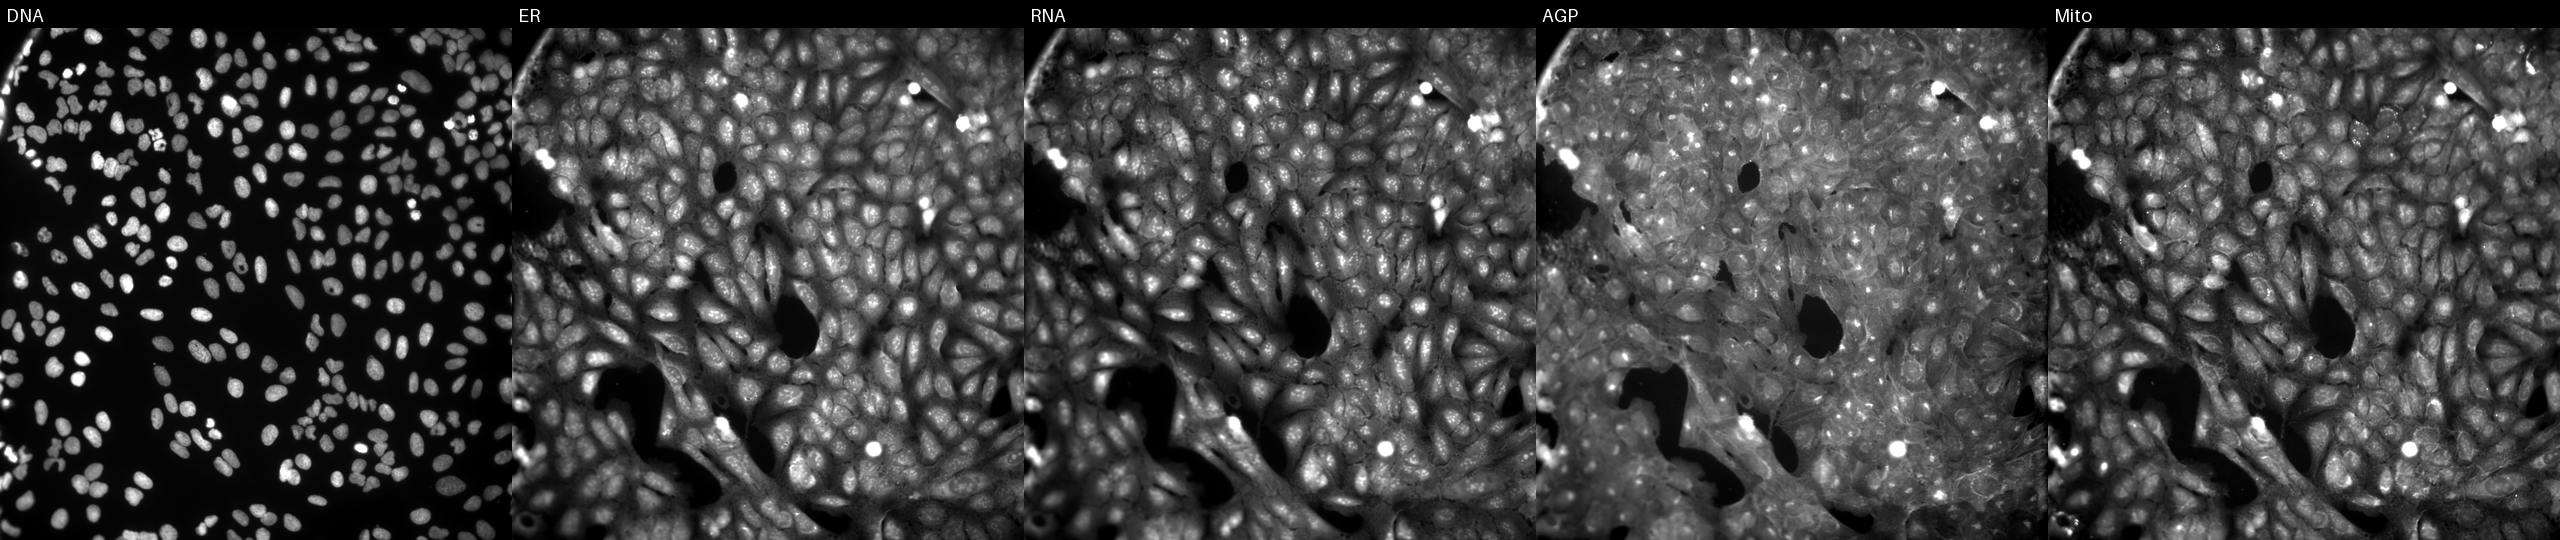
U2OS cells, Cell Painting assay, perturbed with a small-molecule compound (InChIKey ZPOBWBBFXZTTBT-UHFFFAOYSA-N) (JUMP id JCP2022_114851). Channels (left→right): DNA (nuclei); ER (endoplasmic reticulum); RNA (nucleoli and cytoplasmic RNA); AGP (actin cytoskeleton, Golgi, and plasma membrane); Mito (mitochondria). Each panel is percentile-stretched 16-bit fluorescence.